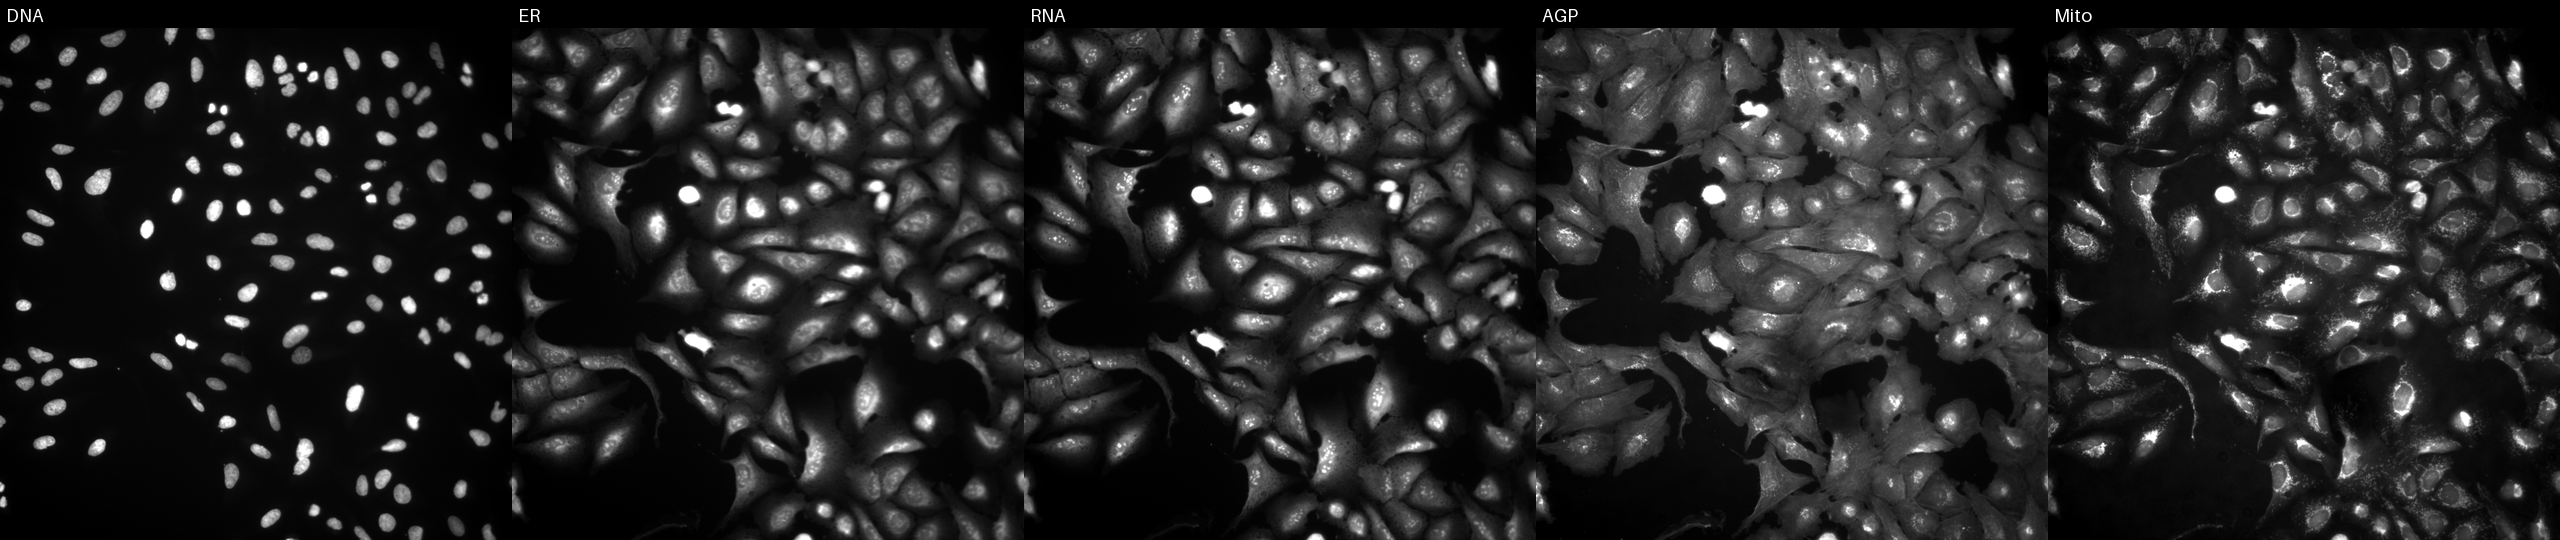
Five-channel Cell Painting image of U2OS cells transduced with an ORF construct for ELMO1 (JUMP id JCP2022_907009). Panels show, left to right, DNA, ER, RNA, AGP, and Mito. Source 4, plate BR00124790, well I18.